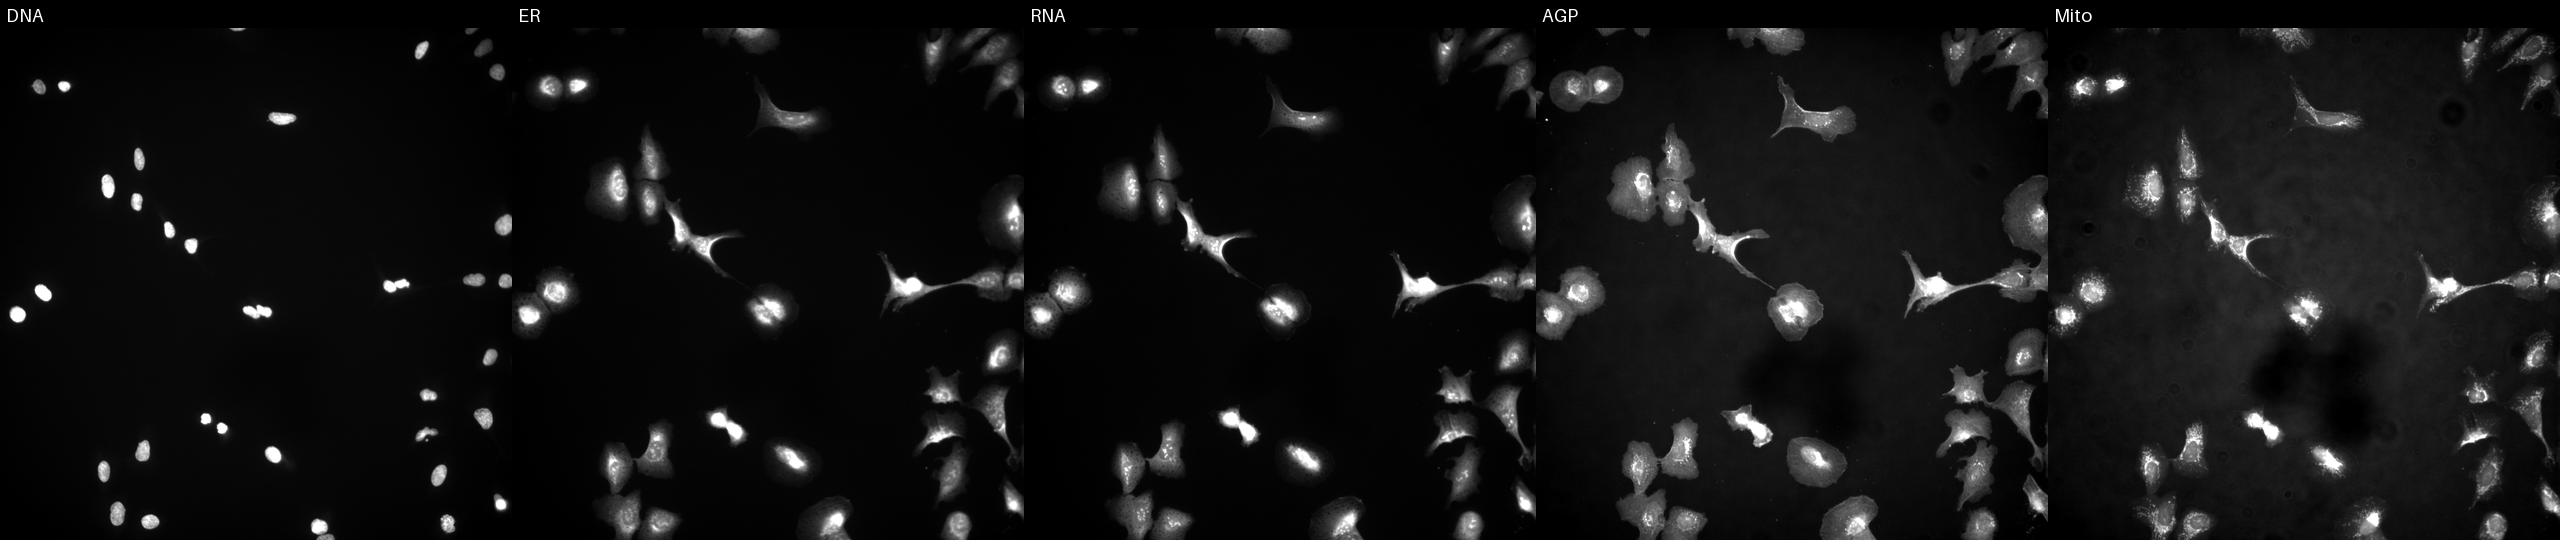
High-content fluorescence microscopy (Cell Painting). Cell line: U2OS. Perturbation: with PLPP5 overexpressed (ORF) (JUMP id JCP2022_914998). Panels show, left to right, DNA (nuclei); ER (endoplasmic reticulum); RNA (nucleoli and cytoplasmic RNA); AGP (actin cytoskeleton, Golgi, and plasma membrane); Mito (mitochondria).